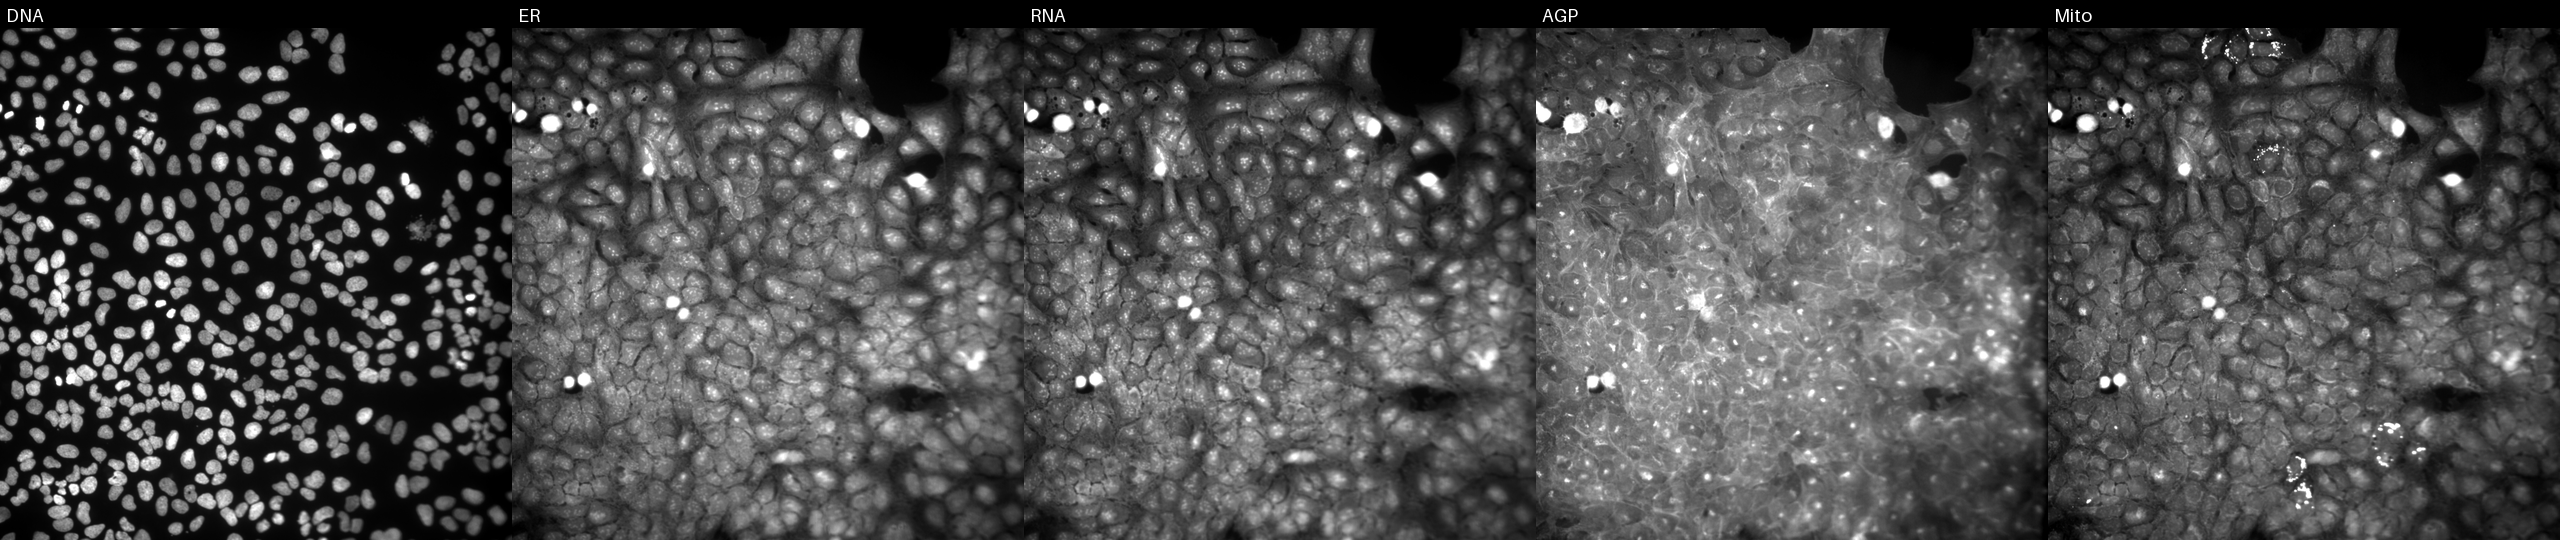
Five-channel Cell Painting image of U2OS cells exposed to the positive-control compound dexamethasone. Channels (left→right): Hoechst 33342, concanavalin A, SYTO 14, phalloidin and WGA, MitoTracker. Source 9, plate GR00003382, well AA48.